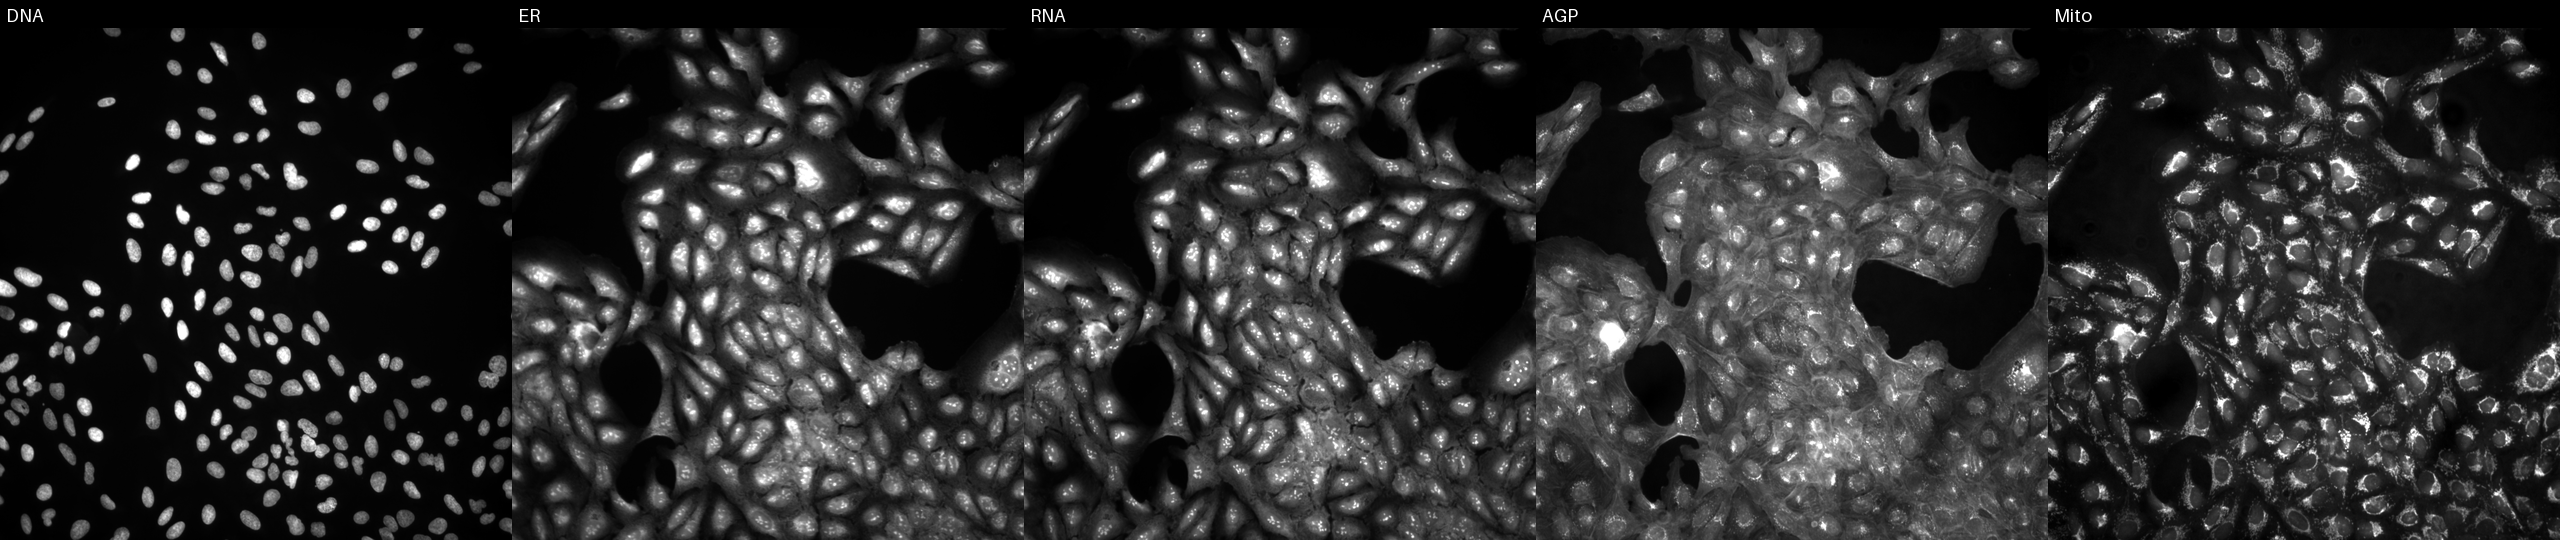
JUMP Cell Painting — ORF plate. U2OS cells in an empty control well (no perturbation) (JUMP id JCP2022_999999). Panels show, left to right, Hoechst 33342, concanavalin A, SYTO 14, phalloidin and WGA, MitoTracker. Source 4, plate BR00123946, well P03.